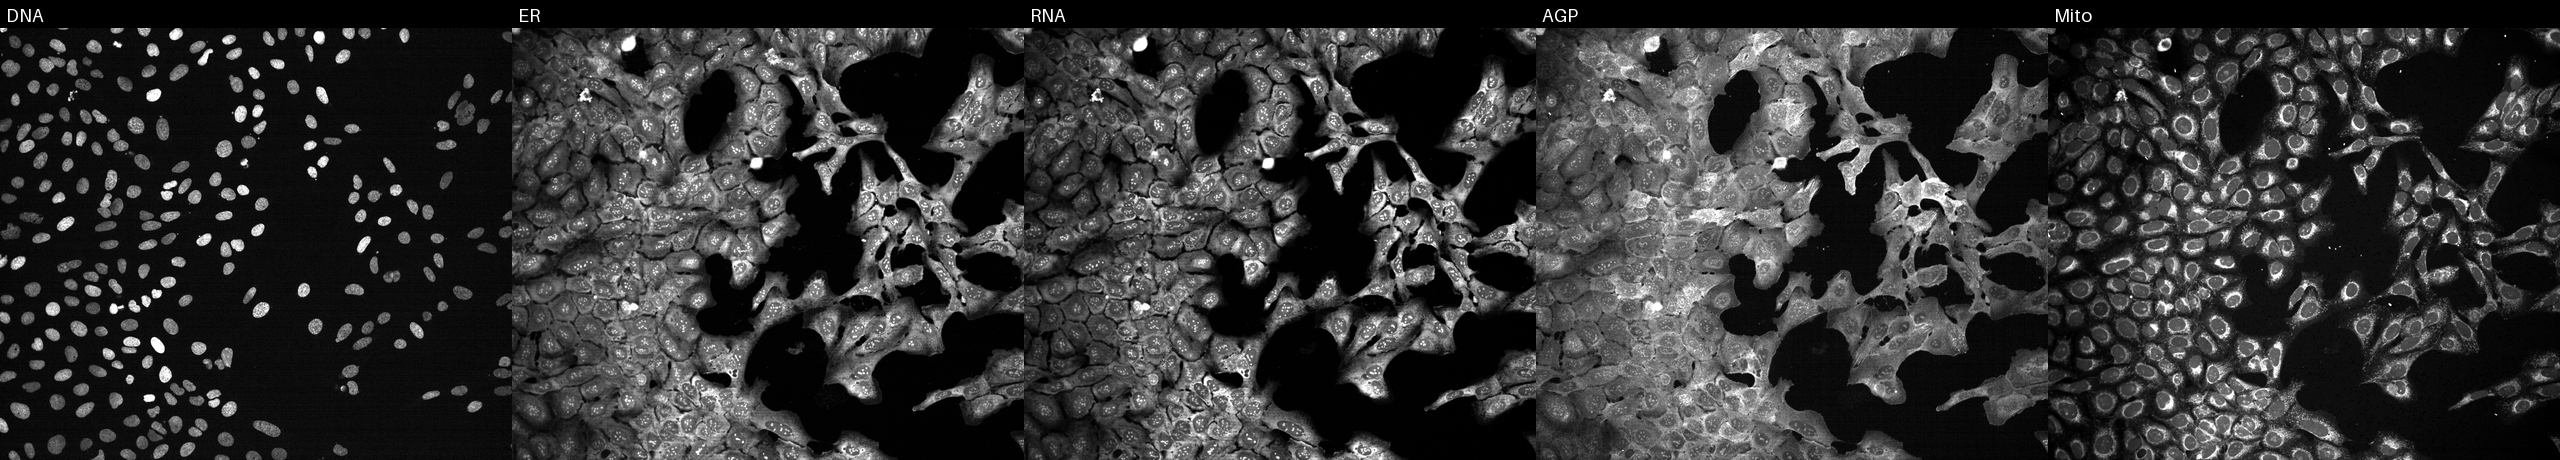
The five panels, left to right, show DNA, ER, RNA, AGP, and Mito. U2OS osteosarcoma cells following CRISPR knockout of RHEB. Cell Painting assay, JUMP-CP dataset.